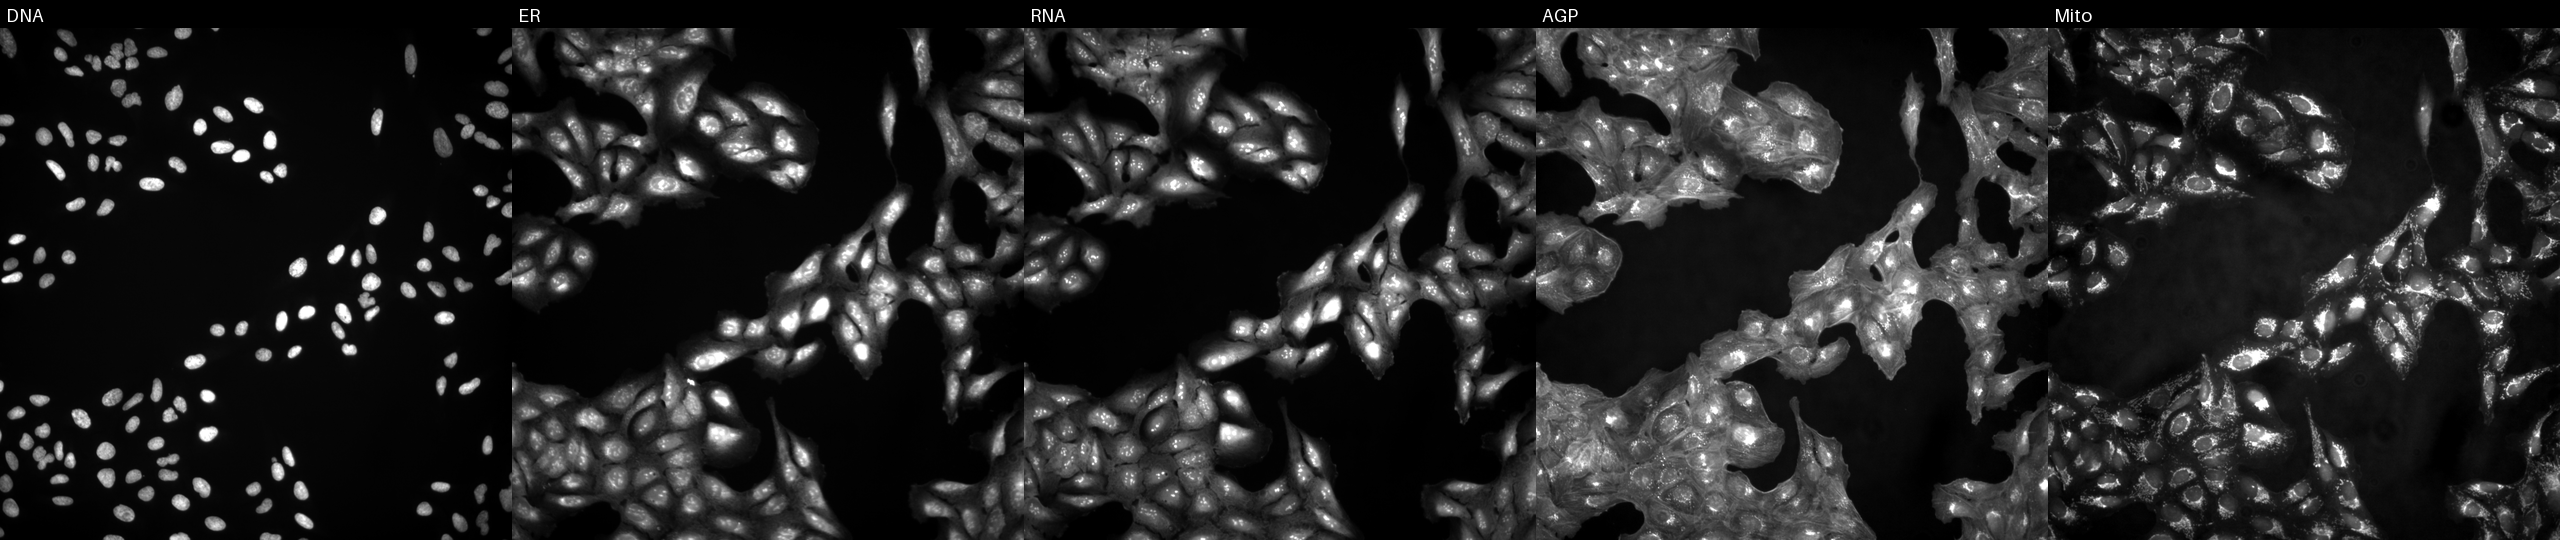
JUMP Cell Painting — ORF plate. U2OS cells in an empty control well (no perturbation) (JUMP id JCP2022_999999). Channels (left→right): DNA (nuclei); ER (endoplasmic reticulum); RNA (nucleoli and cytoplasmic RNA); AGP (actin cytoskeleton, Golgi, and plasma membrane); Mito (mitochondria). Source 4, plate BR00123946, well P11.